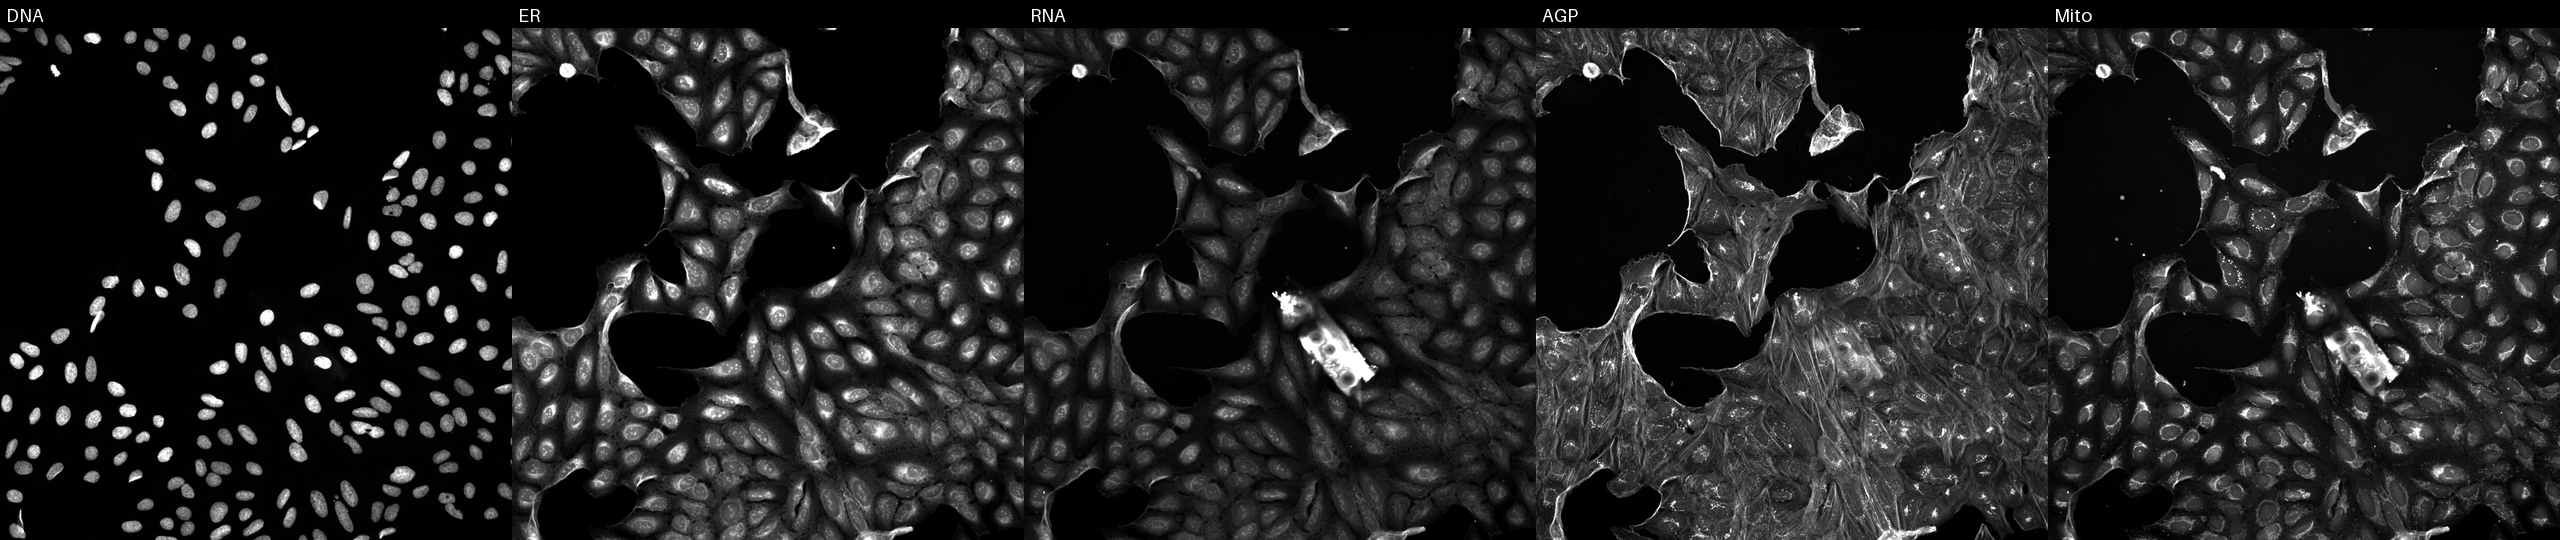
This image strip shows the five Cell Painting channels for a single field of U2OS cells perturbed with a small-molecule compound (InChIKey ZRALSGWEFCBTJO-UHFFFAOYSA-N). Channels (left→right): DNA (nuclei); ER (endoplasmic reticulum); RNA (nucleoli and cytoplasmic RNA); AGP (actin cytoskeleton, Golgi, and plasma membrane); Mito (mitochondria). Source 5, plate ACPJUM032, well I05.